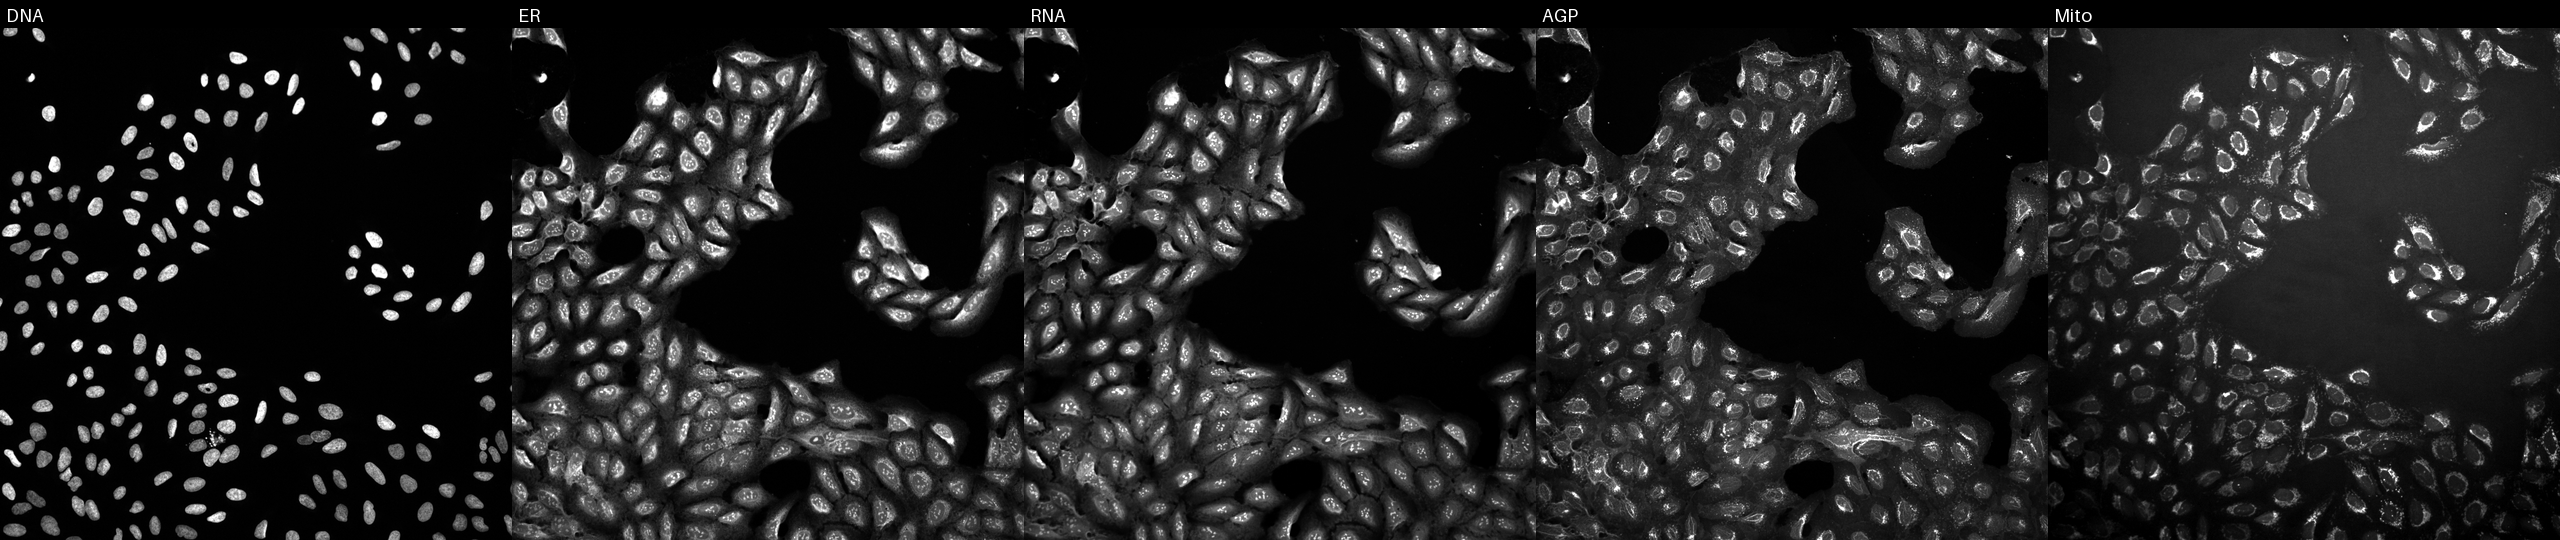
High-content fluorescence microscopy (Cell Painting). Cell line: U2OS. Perturbation: treated with a small-molecule compound. The five panels, left to right, show DNA (nuclei); ER (endoplasmic reticulum); RNA (nucleoli and cytoplasmic RNA); AGP (actin cytoskeleton, Golgi, and plasma membrane); Mito (mitochondria).